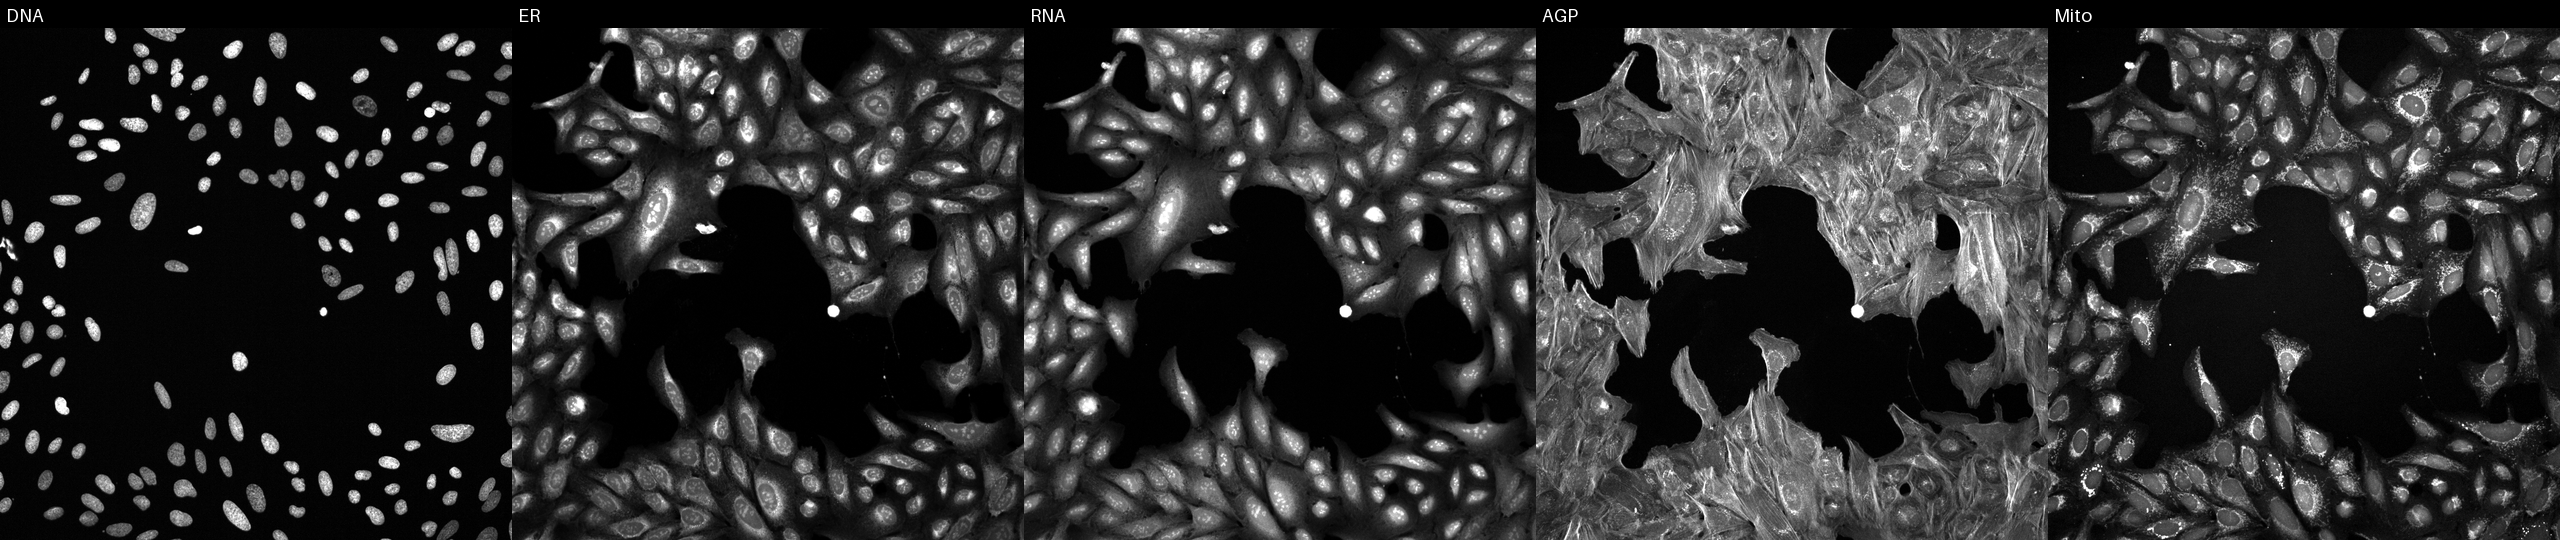
JUMP Cell Painting — TARGET2 plate. U2OS cells exposed to a small-molecule compound (InChIKey RQVGFDBMONQTBC-UHFFFAOYSA-N). The five panels, left to right, show DNA, ER, RNA, AGP, and Mito.